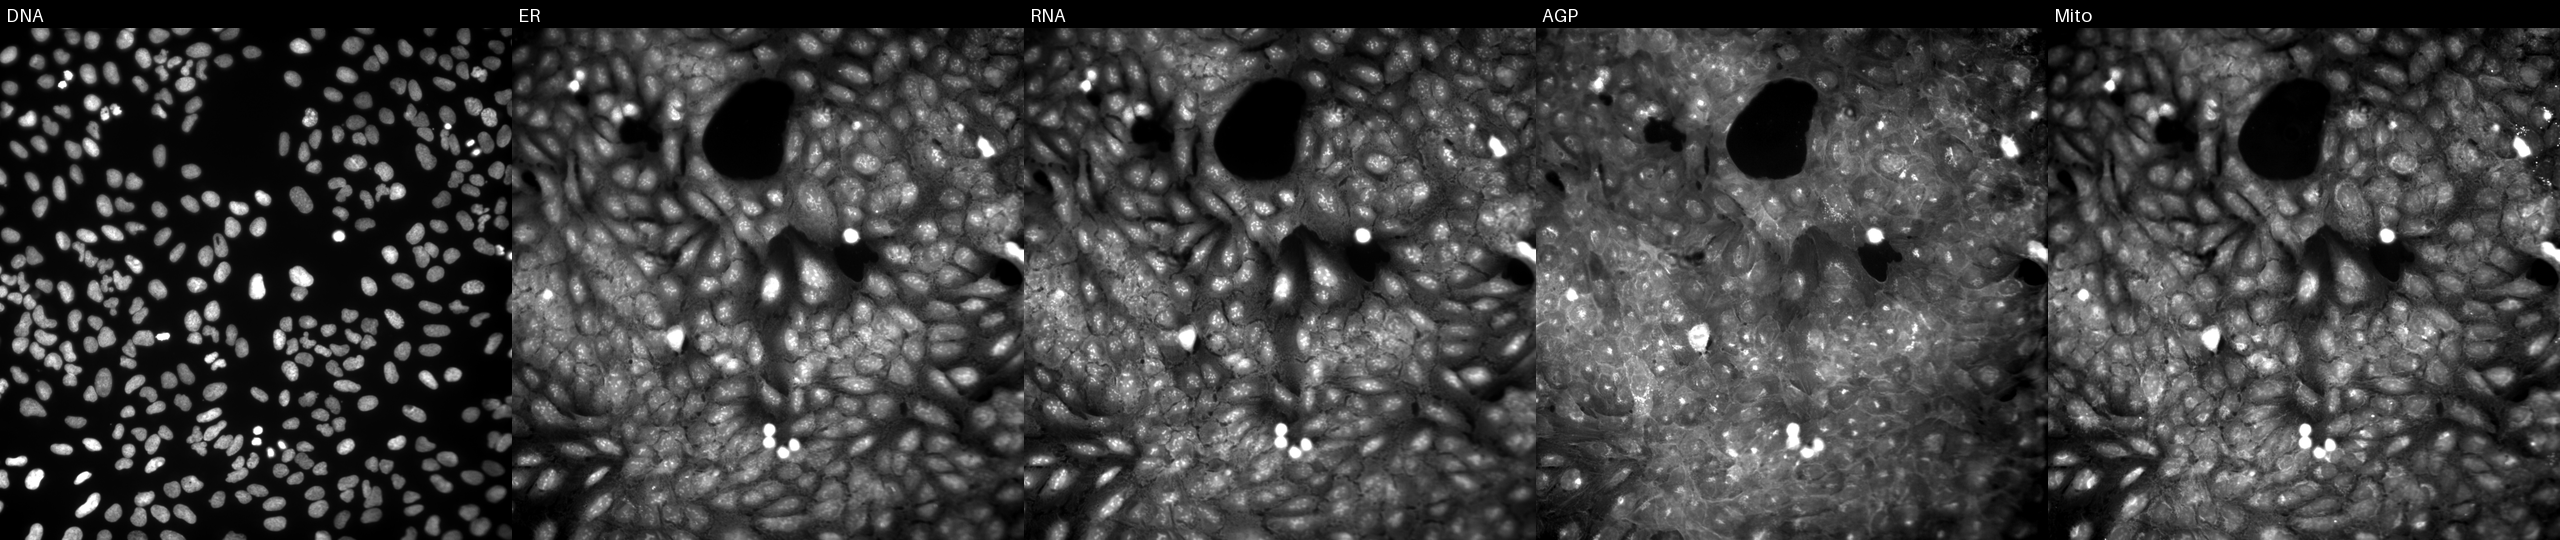
JUMP Cell Painting — COMPOUND plate. U2OS cells exposed to a small-molecule compound (InChIKey VCHCSHACXOALLJ-UHFFFAOYSA-N). Panels show, left to right, DNA, ER, RNA, AGP, and Mito. Source 9, plate GR00003382, well V43.